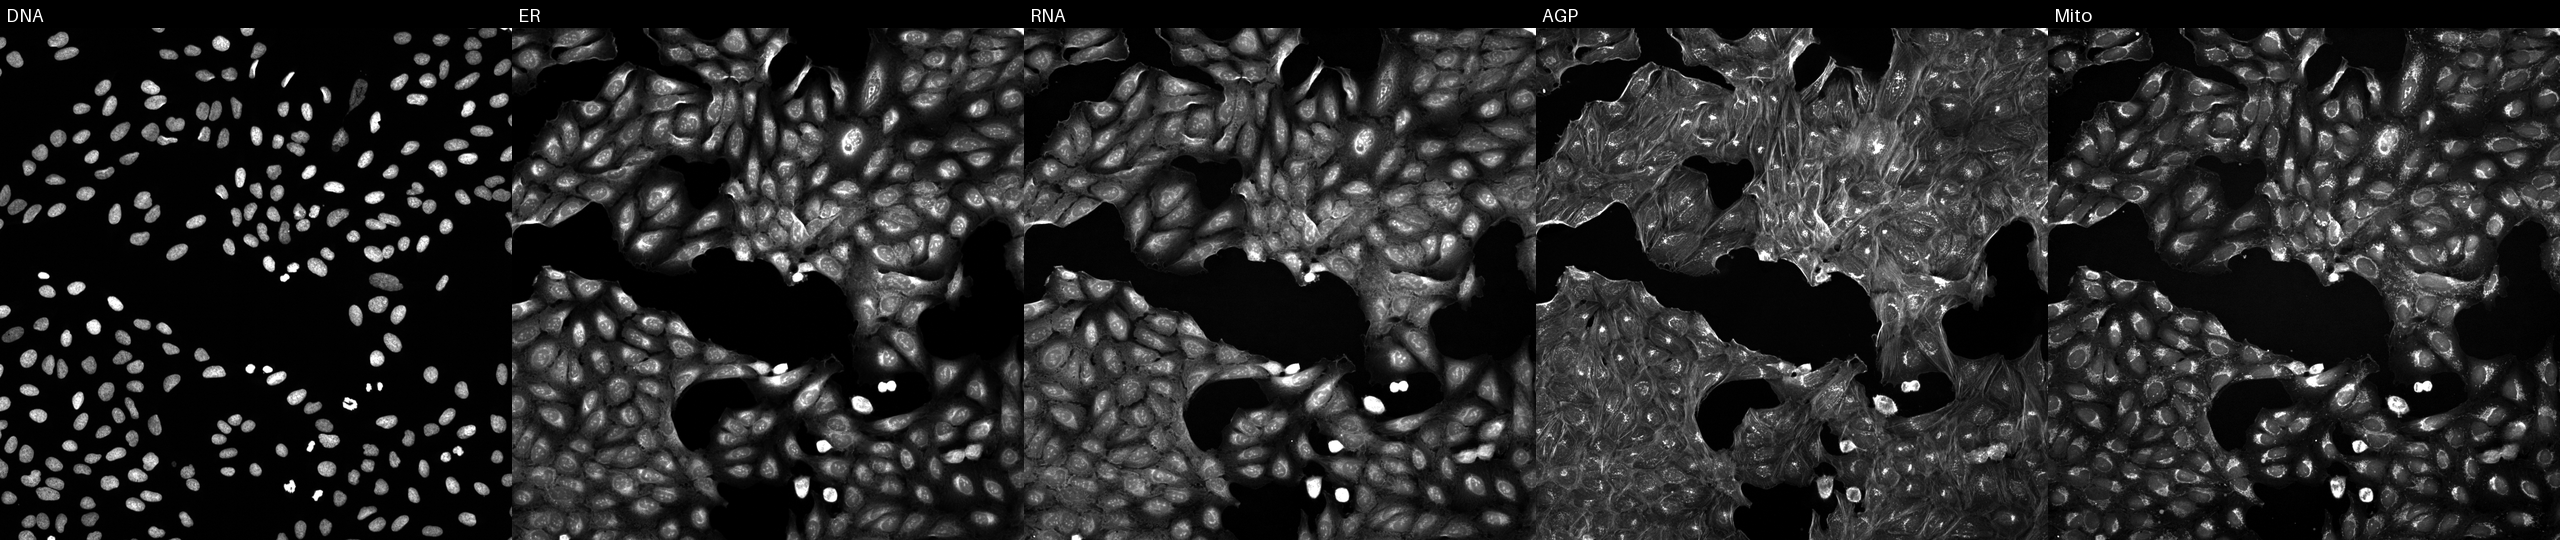
High-content fluorescence microscopy (Cell Painting). Cell line: U2OS. Perturbation: perturbed with a small-molecule compound (InChIKey FMYGNANMYYHBSU-UHFFFAOYSA-N) [SMILES: Cc1cc(C(=O)Cn2cc(C#N)ccc2=O)c(C)n1Cc1ccccc1] (JUMP id JCP2022_021678). Panels show, left to right, DNA, ER, RNA, AGP, and Mito. Source 5, plate ACPJUM051, well B15.